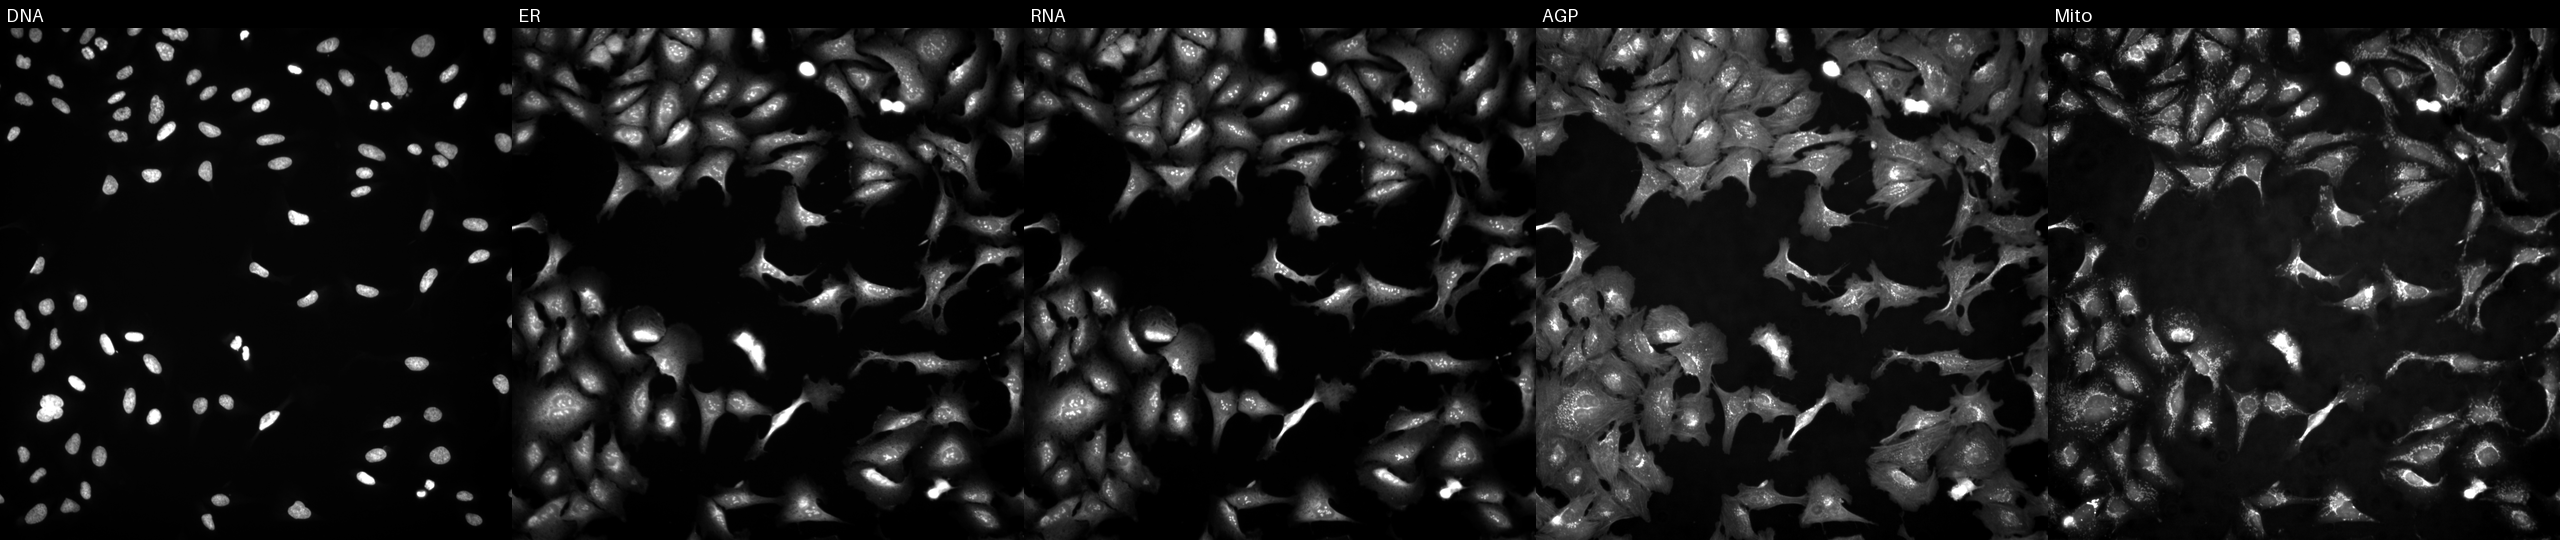
This image strip shows the five Cell Painting channels for a single field of U2OS cells expressing LacZ (ORF negative control) (JUMP id JCP2022_915131). From left to right: Hoechst 33342, concanavalin A, SYTO 14, phalloidin and WGA, MitoTracker.